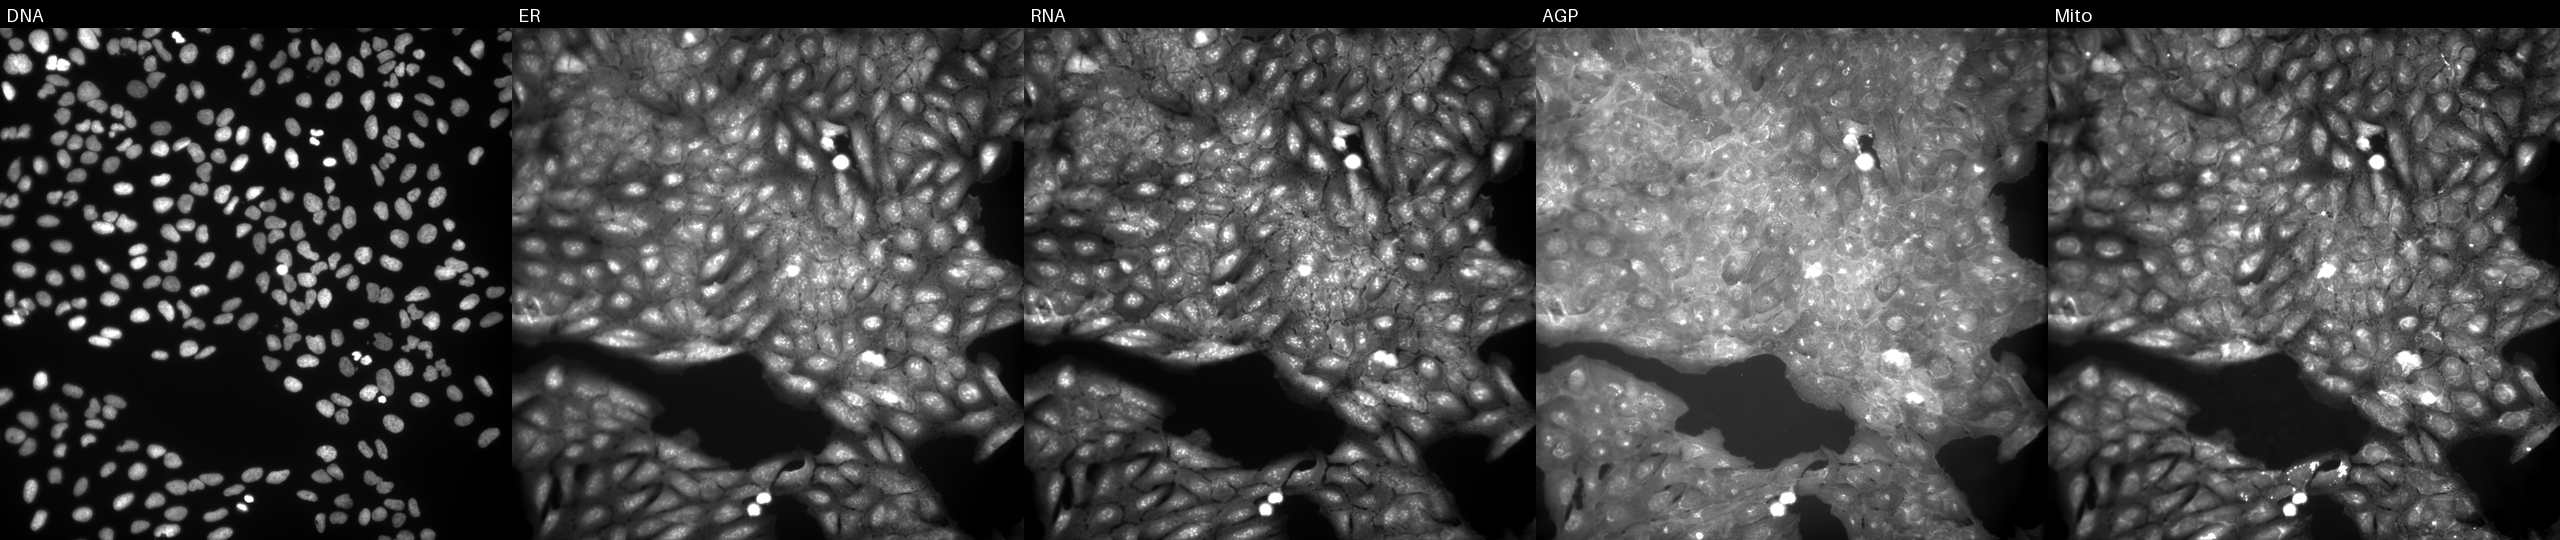
This image strip shows the five Cell Painting channels for a single field of U2OS cells exposed to a small-molecule compound (InChIKey JUZQPSVJSMGWFG-UHFFFAOYSA-N) (JUMP id JCP2022_042309). From left to right: DNA (nuclei); ER (endoplasmic reticulum); RNA (nucleoli and cytoplasmic RNA); AGP (actin cytoskeleton, Golgi, and plasma membrane); Mito (mitochondria).